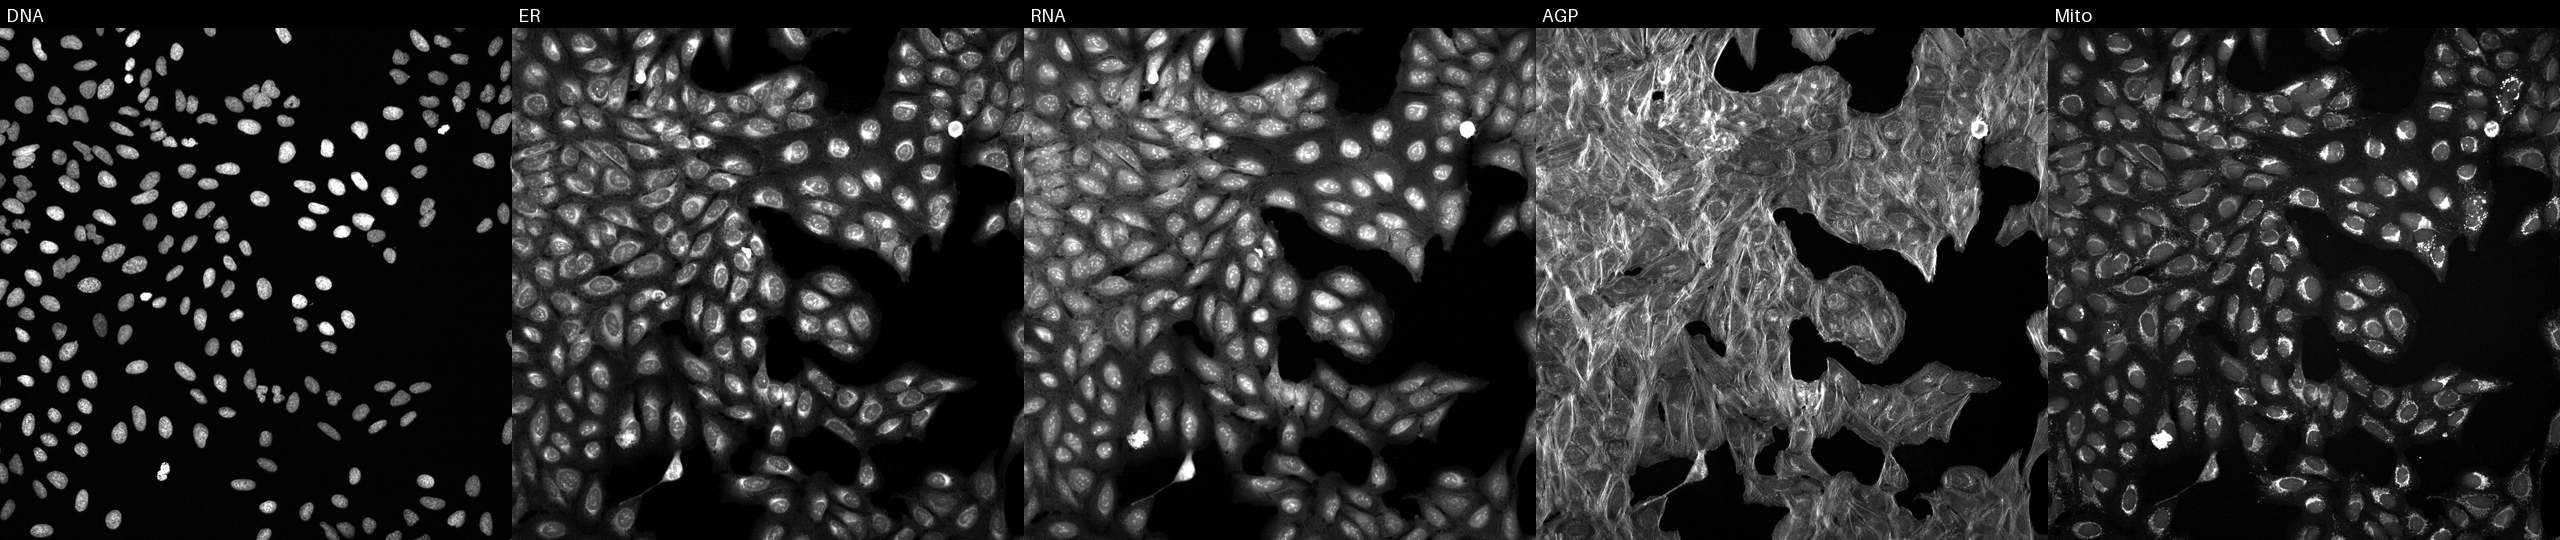
This image strip shows the five Cell Painting channels for a single field of U2OS cells exposed to DMSO alone as a negative control (JUMP id JCP2022_033924). The five panels, left to right, show DNA, ER, RNA, AGP, and Mito. Source 6, plate 110000293093, well I09.